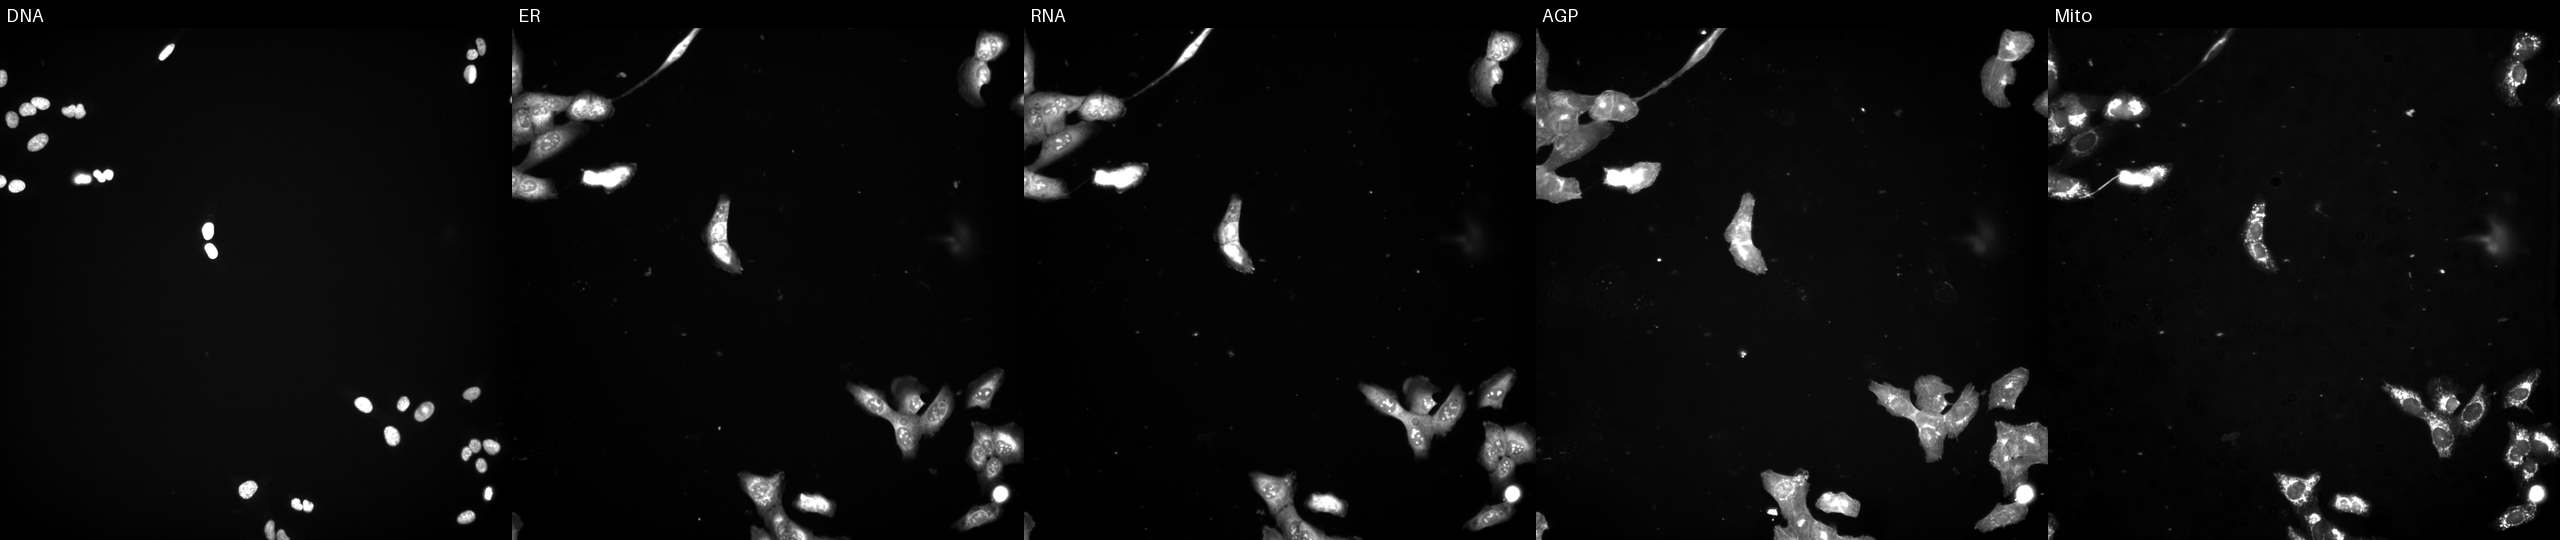
Five-channel Cell Painting image of U2OS cells perturbed with a small-molecule compound (InChIKey YEHJMMGBQLRUNT-UHFFFAOYSA-N) [SMILES: CCNC(=O)c1c(NC(=O)C2COc3ccccc3O2)sc2c1CCCC2]. Panels show, left to right, DNA, ER, RNA, AGP, and Mito.